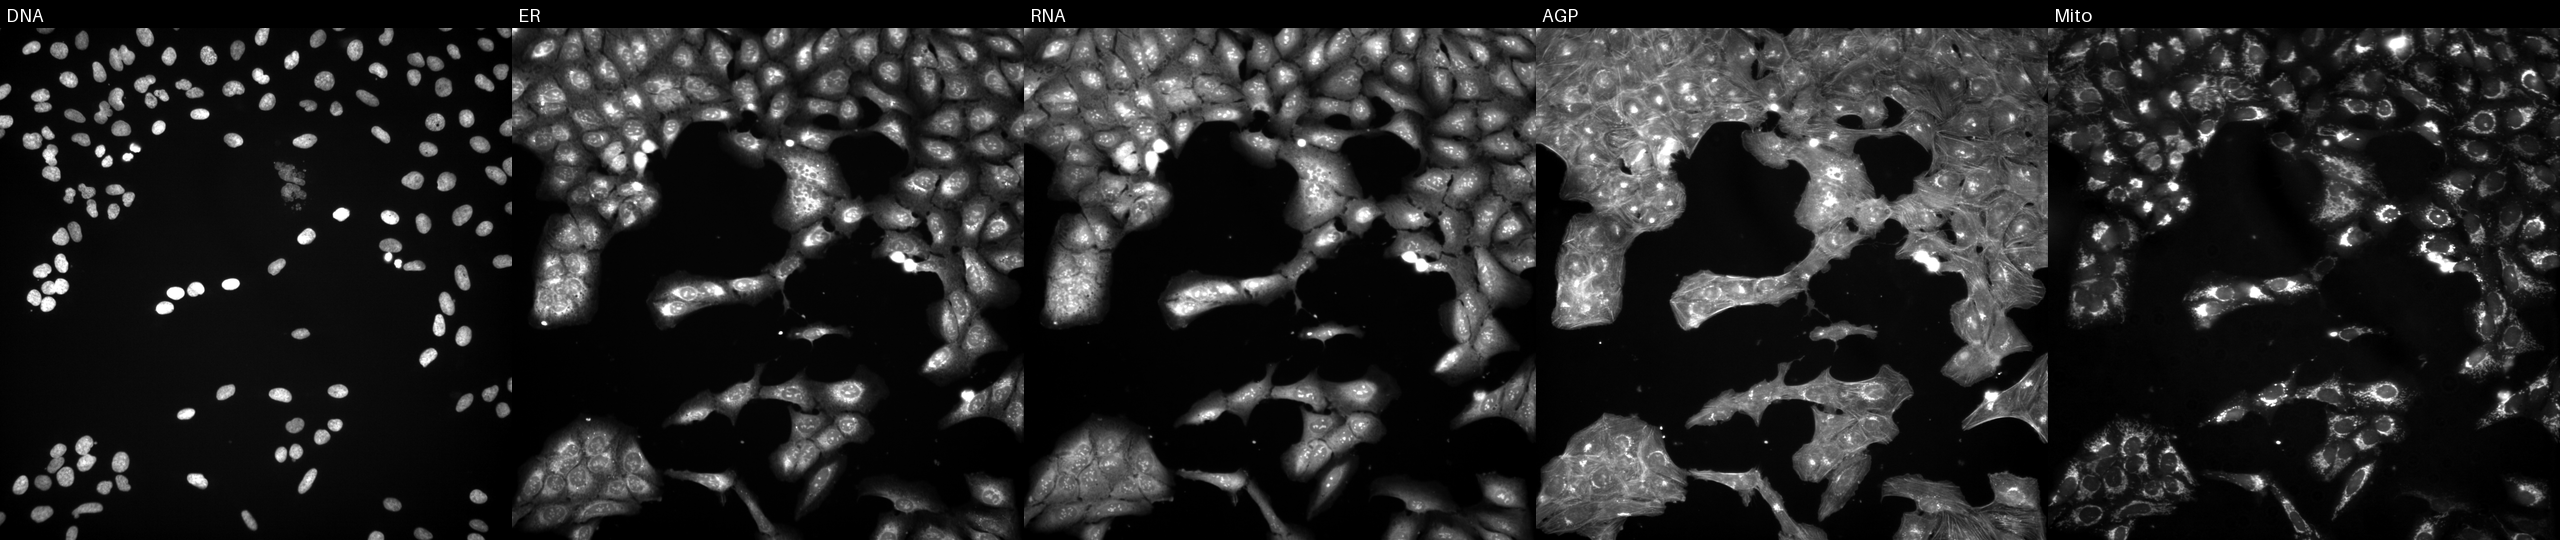
U2OS cells, Cell Painting assay, treated with a small-molecule compound. From left to right: Hoechst 33342, concanavalin A, SYTO 14, phalloidin and WGA, MitoTracker. Each panel is percentile-stretched 16-bit fluorescence. Source 3, plate JCPQC053, well H14.